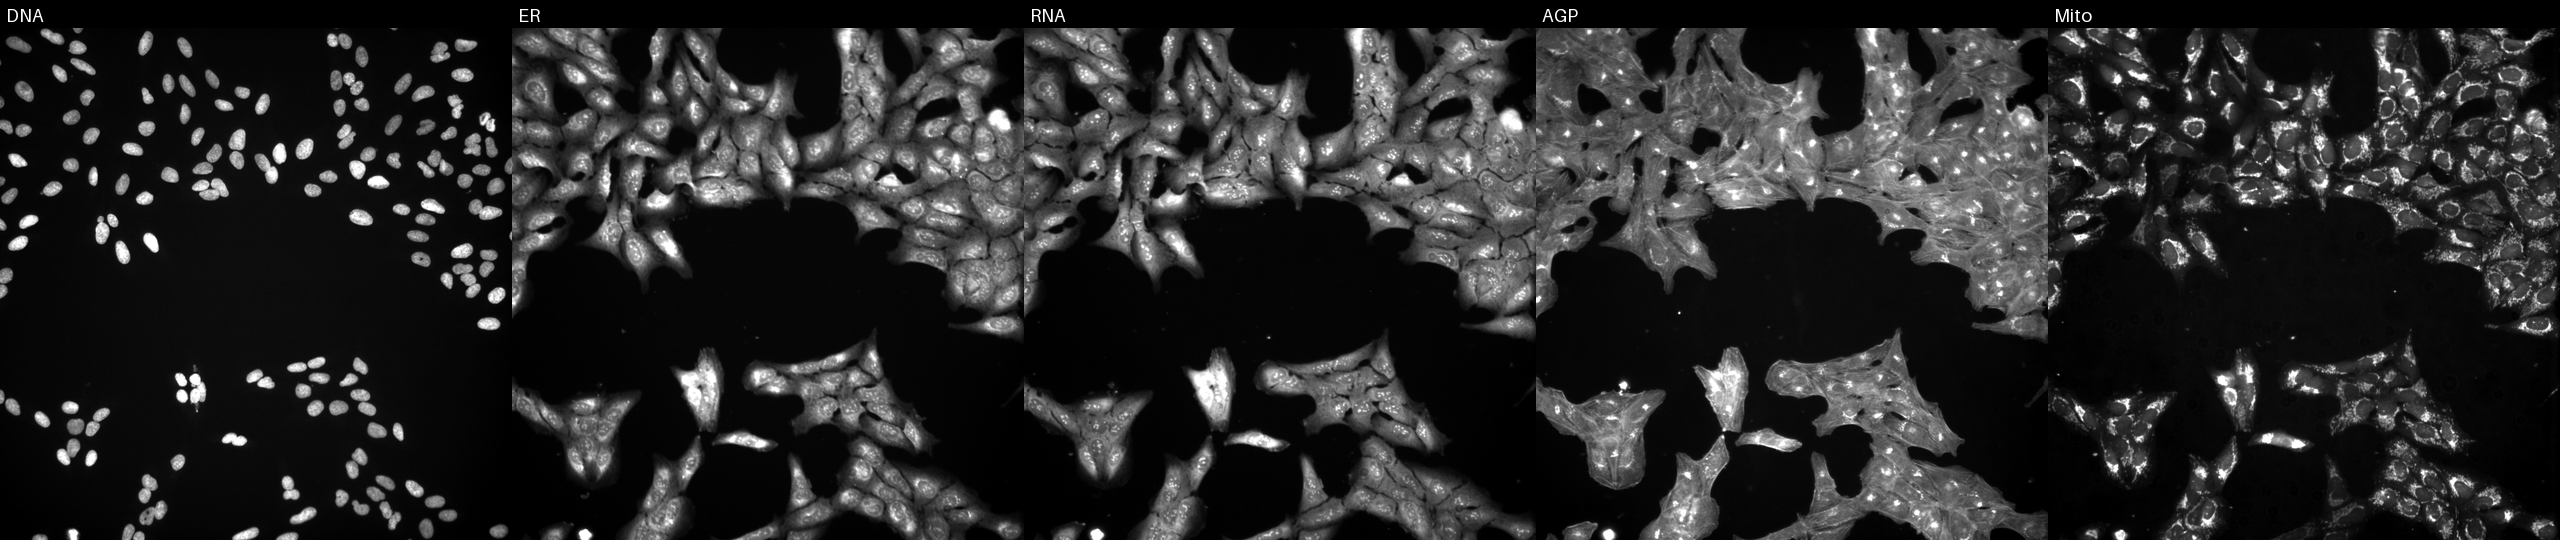
JUMP Cell Painting — COMPOUND plate. U2OS cells treated with a small-molecule compound (InChIKey BTPSLXJQDOLCBW-UHFFFAOYSA-N) (JUMP id JCP2022_008576). Panels show, left to right, DNA, ER, RNA, AGP, and Mito.